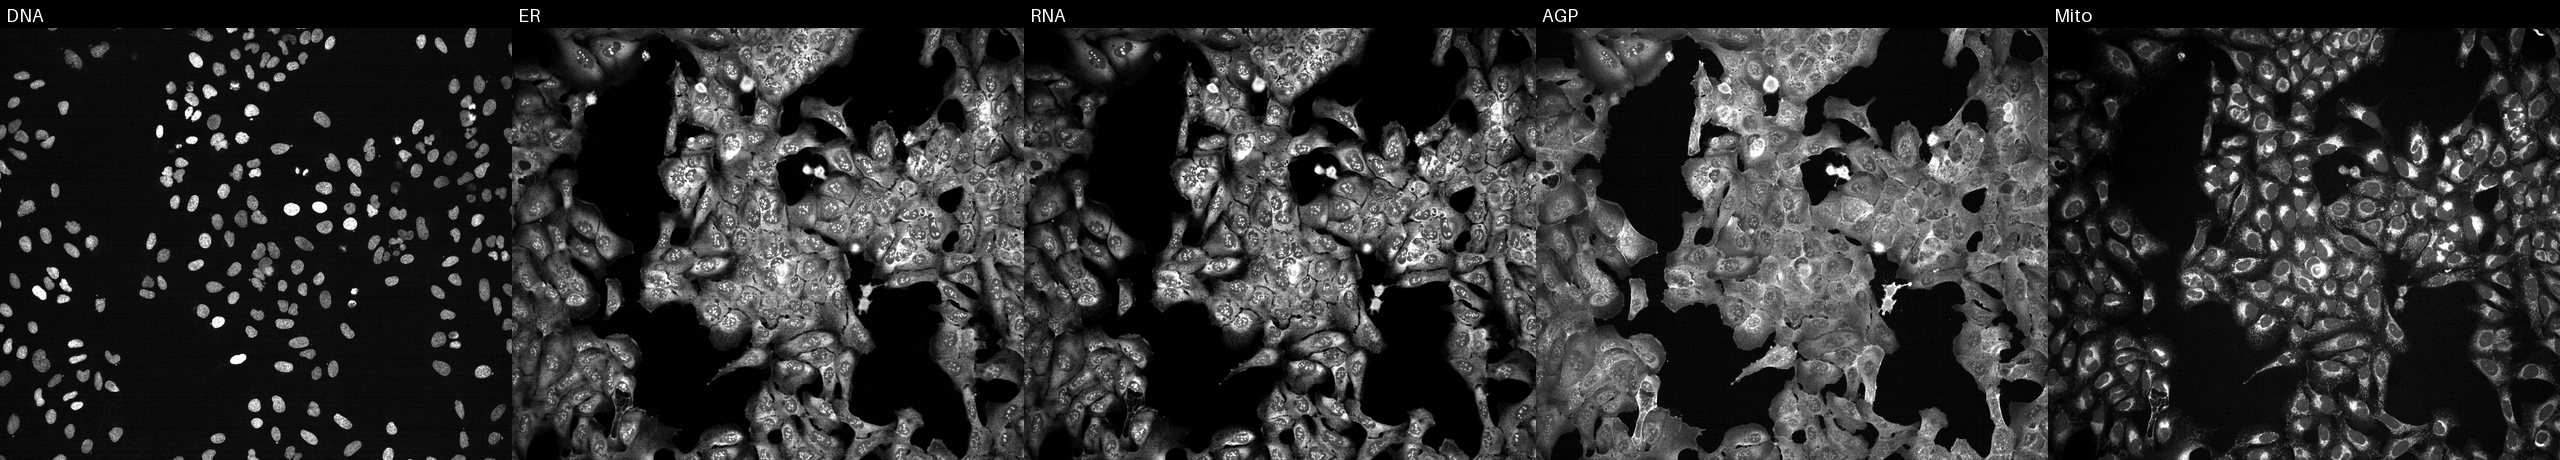
JUMP Cell Painting — CRISPR plate. U2OS cells with POLD4 knocked out by CRISPR (JUMP id JCP2022_805326). From left to right: Hoechst 33342, concanavalin A, SYTO 14, phalloidin and WGA, MitoTracker.